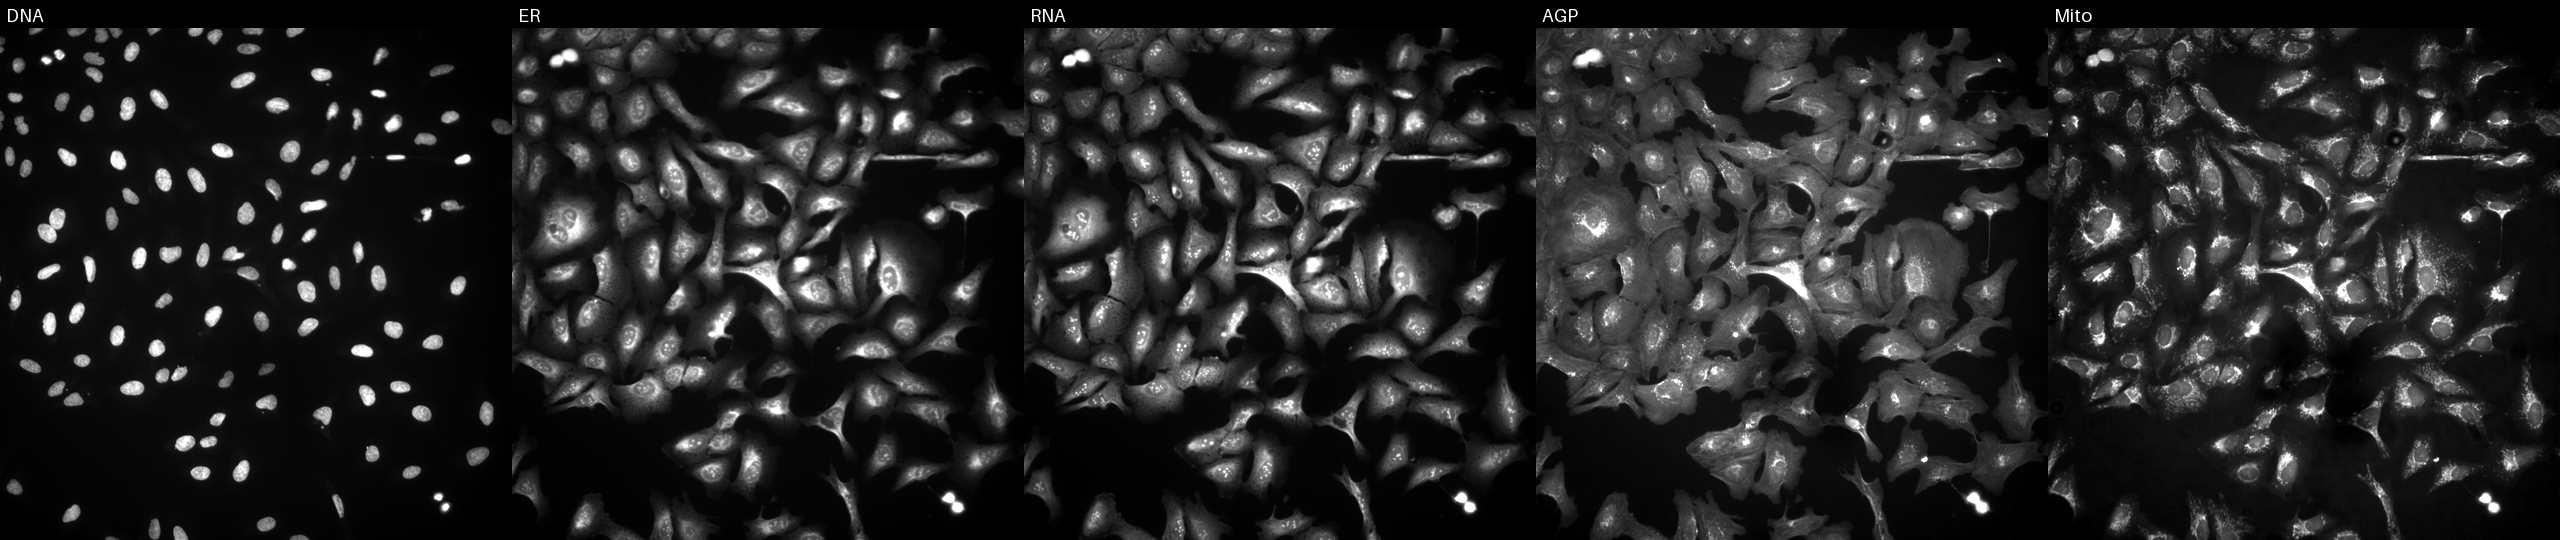
U2OS cells, Cell Painting assay, with IL17F overexpressed (ORF) (JUMP id JCP2022_908751). Panels show, left to right, Hoechst 33342, concanavalin A, SYTO 14, phalloidin and WGA, MitoTracker. Each panel is percentile-stretched 16-bit fluorescence.